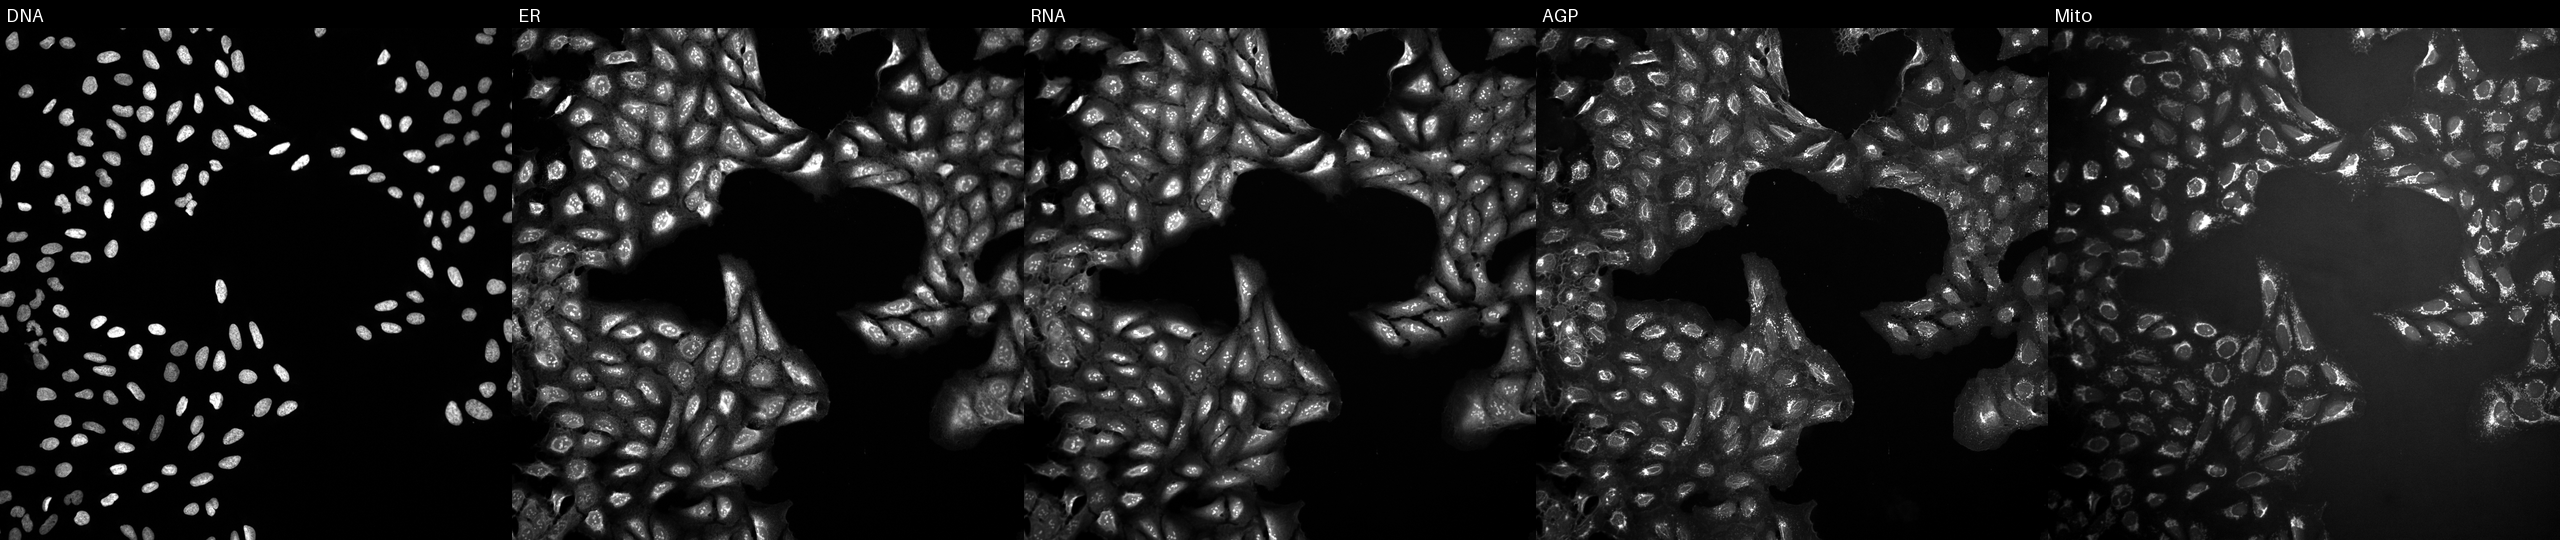
From left to right: Hoechst 33342, concanavalin A, SYTO 14, phalloidin and WGA, MitoTracker. U2OS osteosarcoma cells treated with a small-molecule compound (InChIKey IFIUFCJFLGCQPH-UHFFFAOYSA-N) [SMILES: Cc1ccc([N+](=O)[O-])cc1S(=O)(=O)N(C)C] (JUMP id JCP2022_034709). Cell Painting assay, JUMP-CP dataset.